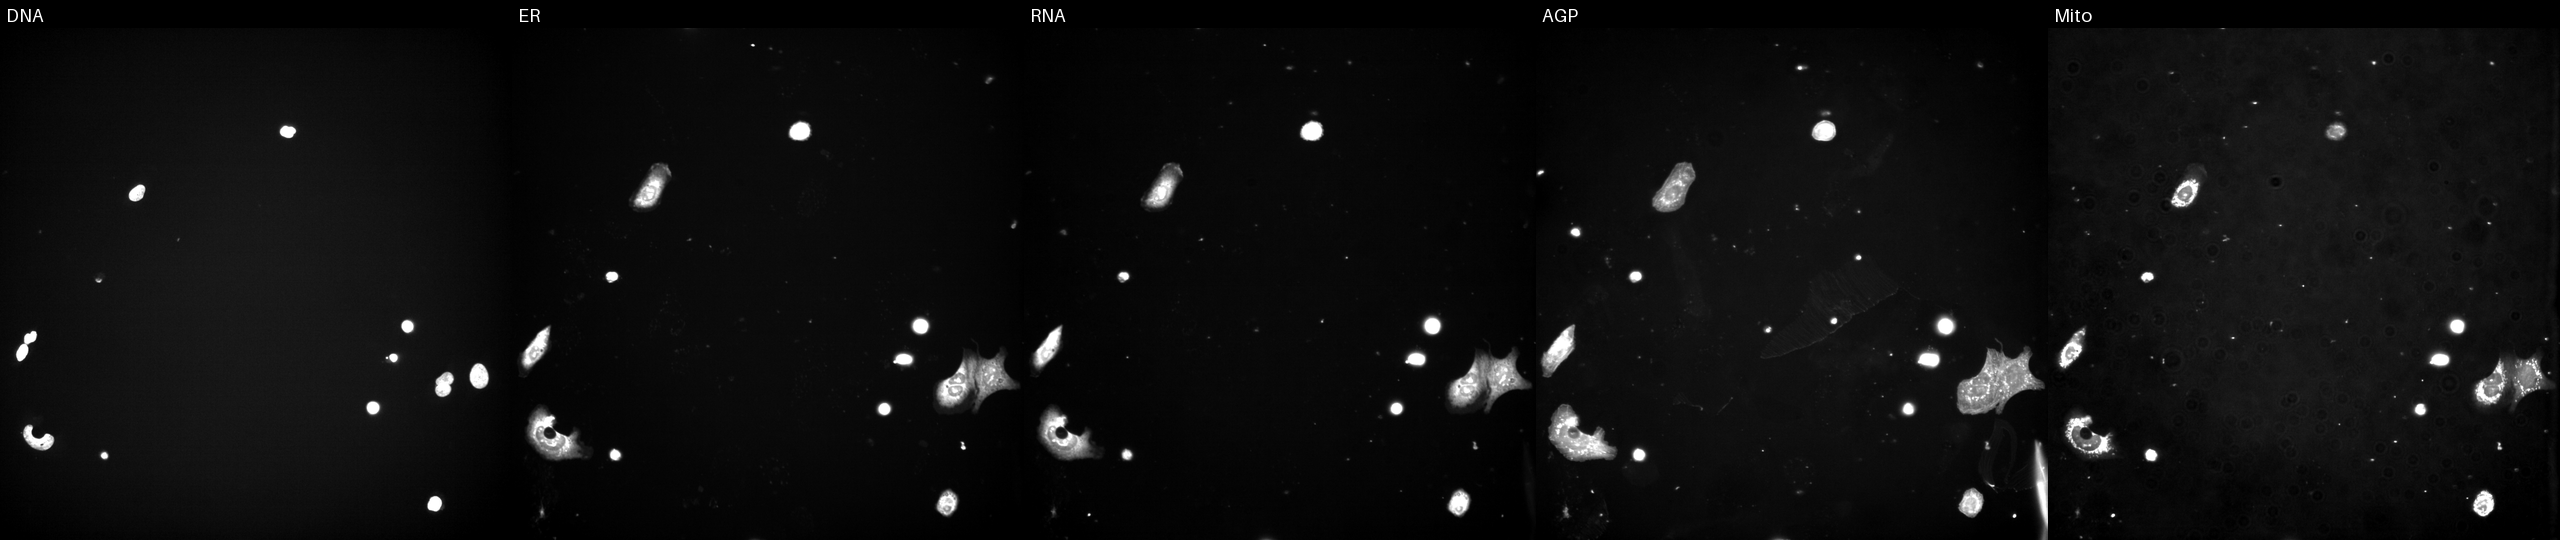
The five panels, left to right, show Hoechst 33342, concanavalin A, SYTO 14, phalloidin and WGA, MitoTracker. U2OS osteosarcoma cells treated with a small-molecule compound (InChIKey CWHUFRVAEUJCEF-UHFFFAOYSA-N) [SMILES: N=c1cc(C(F)(F)F)c(-c2cc(N3CCOCC3)nc(N3CCOCC3)n2)c[nH]1]. Cell Painting assay, JUMP-CP dataset.